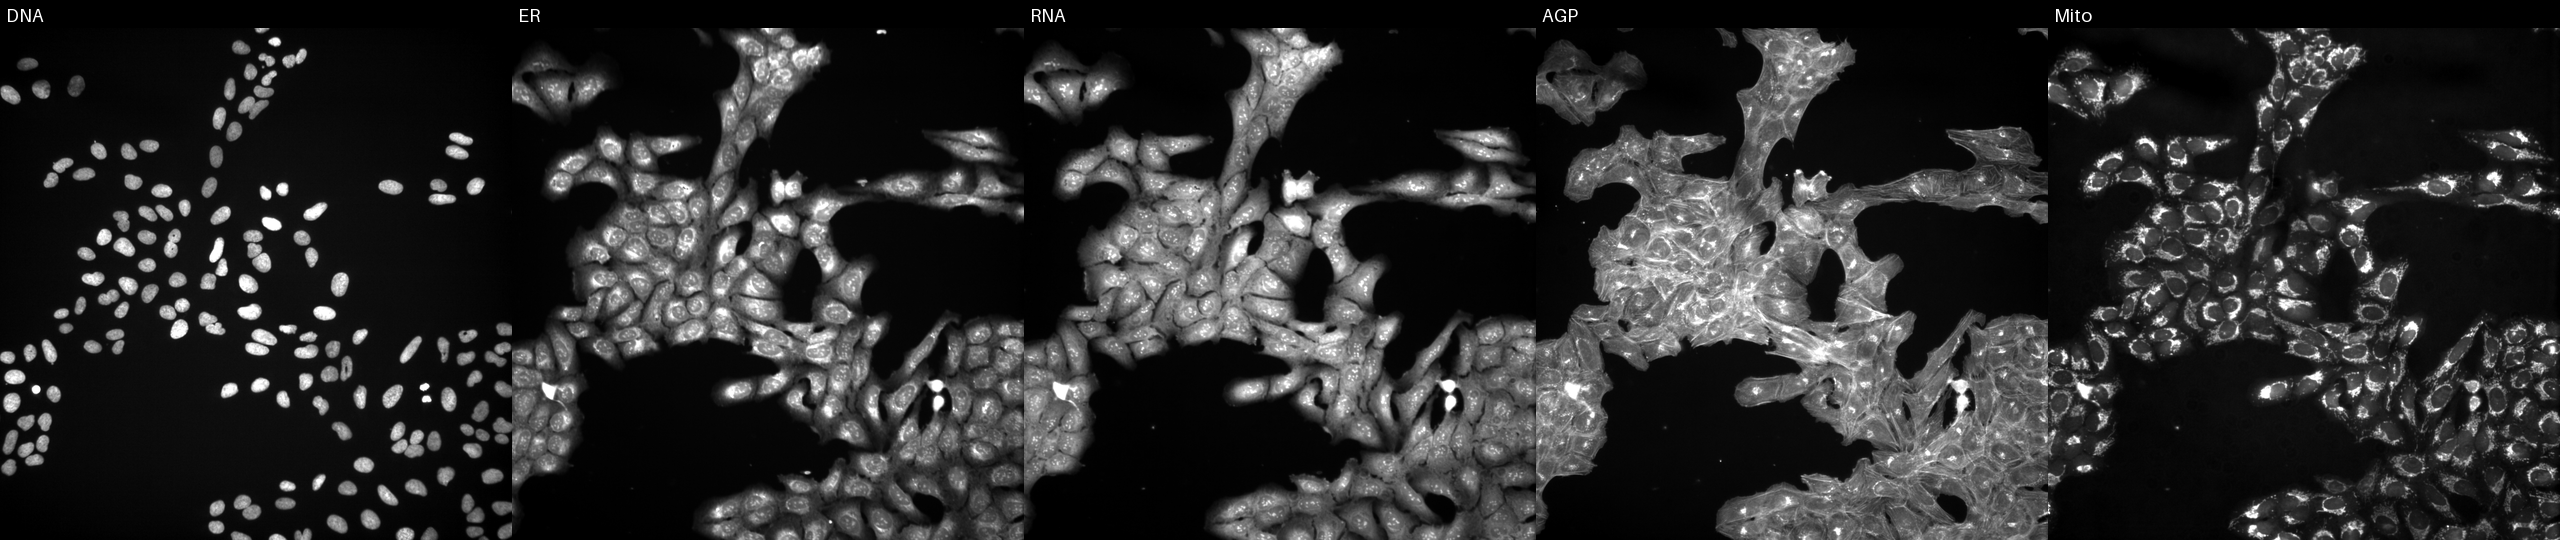
JUMP Cell Painting — TARGET2 plate. U2OS cells treated with a small-molecule compound [SMILES: CC1Oc2cc(c[nH]c2=N)-c2c(nn(C)c2C#N)CN(C)C(=O)c2ccc(F)cc21]. From left to right: DNA (nuclei); ER (endoplasmic reticulum); RNA (nucleoli and cytoplasmic RNA); AGP (actin cytoskeleton, Golgi, and plasma membrane); Mito (mitochondria).